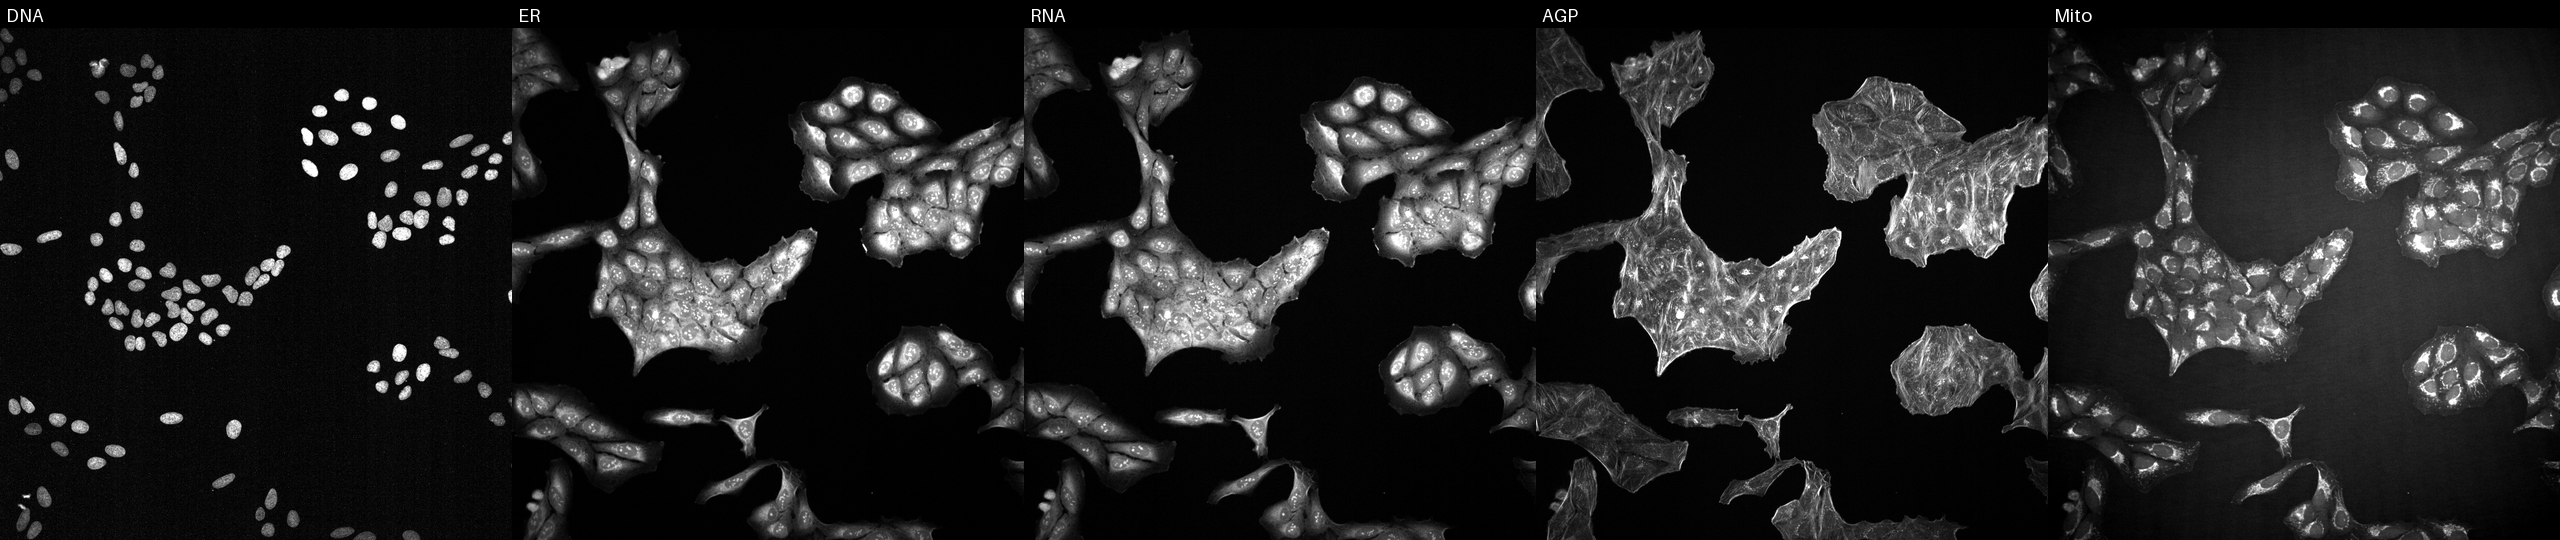
JUMP Cell Painting — TARGET2 plate. U2OS cells treated with DMSO vehicle only (negative control) (JUMP id JCP2022_033924). From left to right: DNA, ER, RNA, AGP, and Mito.